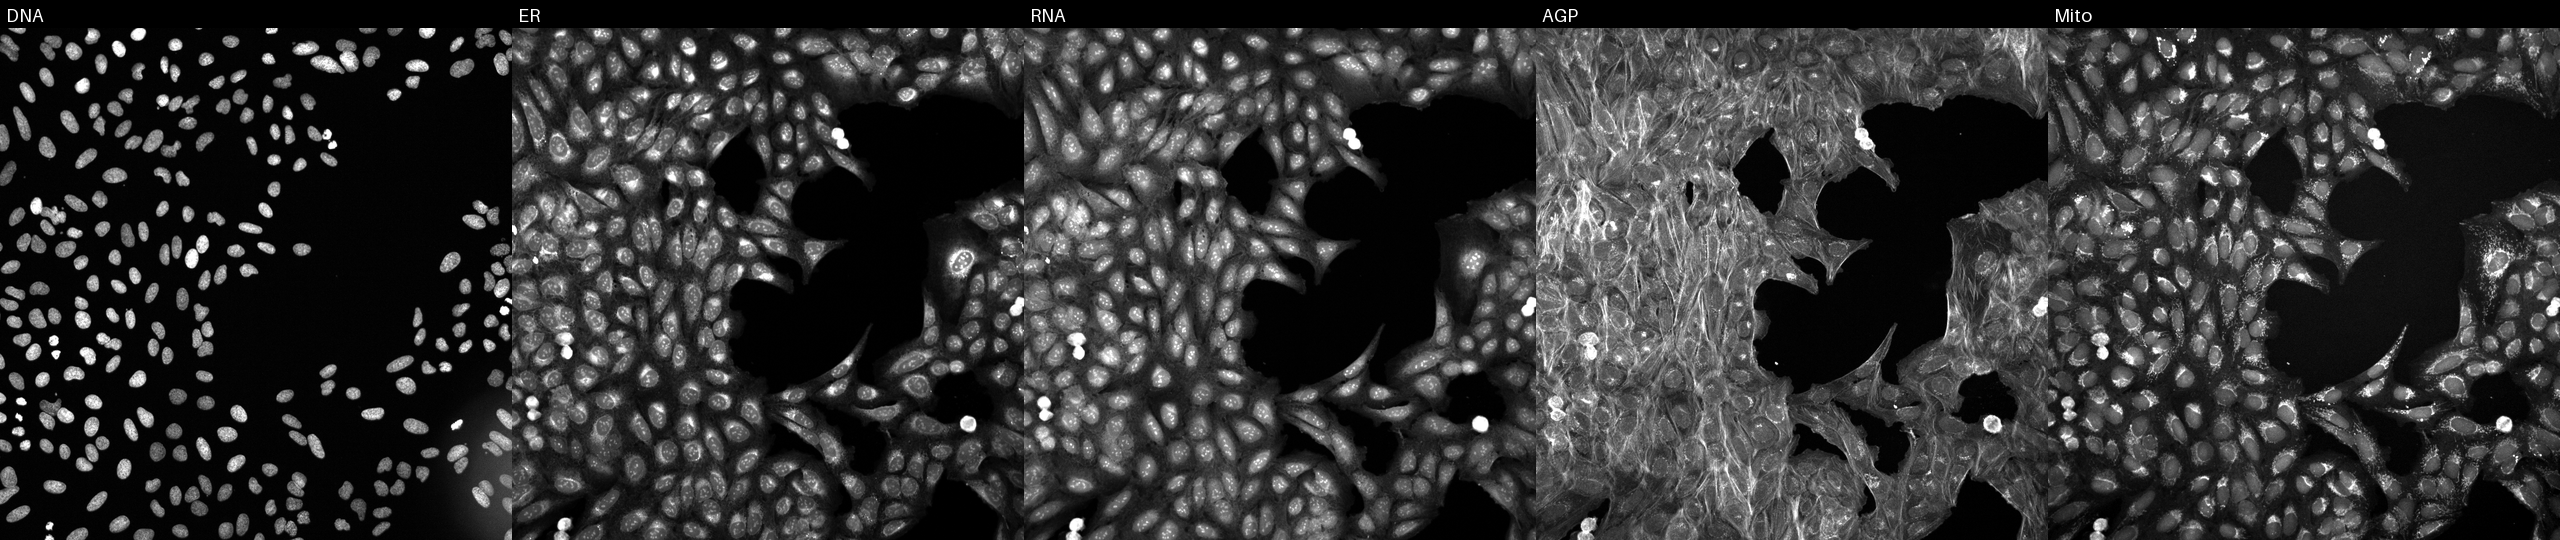
JUMP Cell Painting — TARGET2 plate. U2OS cells treated with a small-molecule compound (InChIKey MENNDDDTIIZDDN-UHFFFAOYSA-N) [SMILES: Cc1cc(C)nc(SCC(=O)N=c2[nH]cc(Cc3cccc4ccccc34)s2)n1]. From left to right: DNA, ER, RNA, AGP, and Mito.